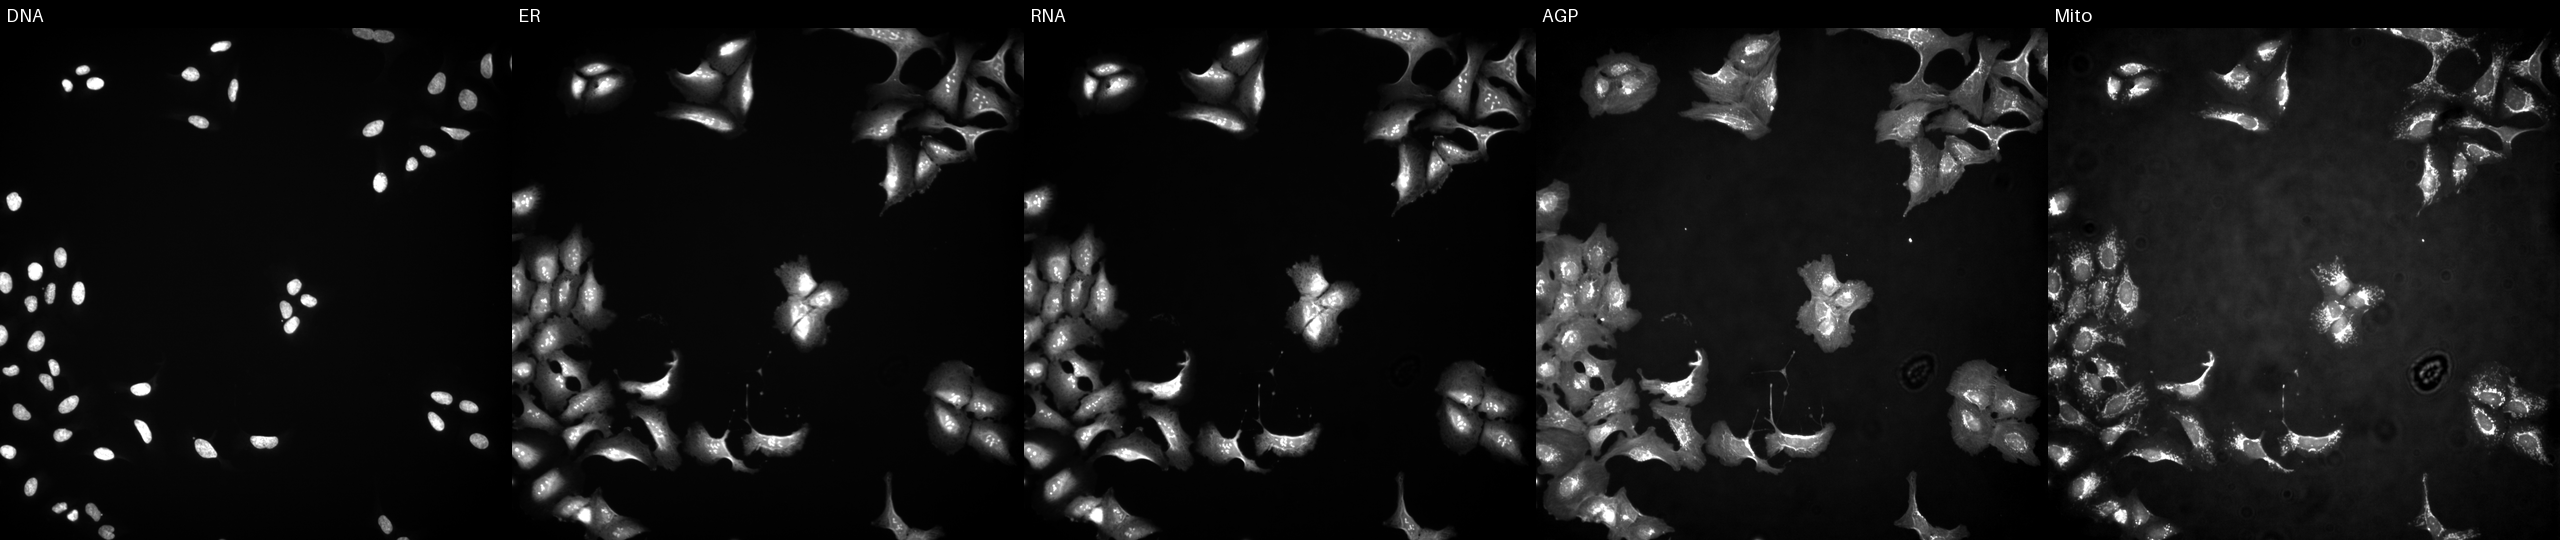
JUMP Cell Painting — ORF plate. U2OS cells with CEBPG overexpressed (ORF) (JUMP id JCP2022_900267). Channels (left→right): DNA, ER, RNA, AGP, and Mito. Source 4, plate BR00117035, well K01.